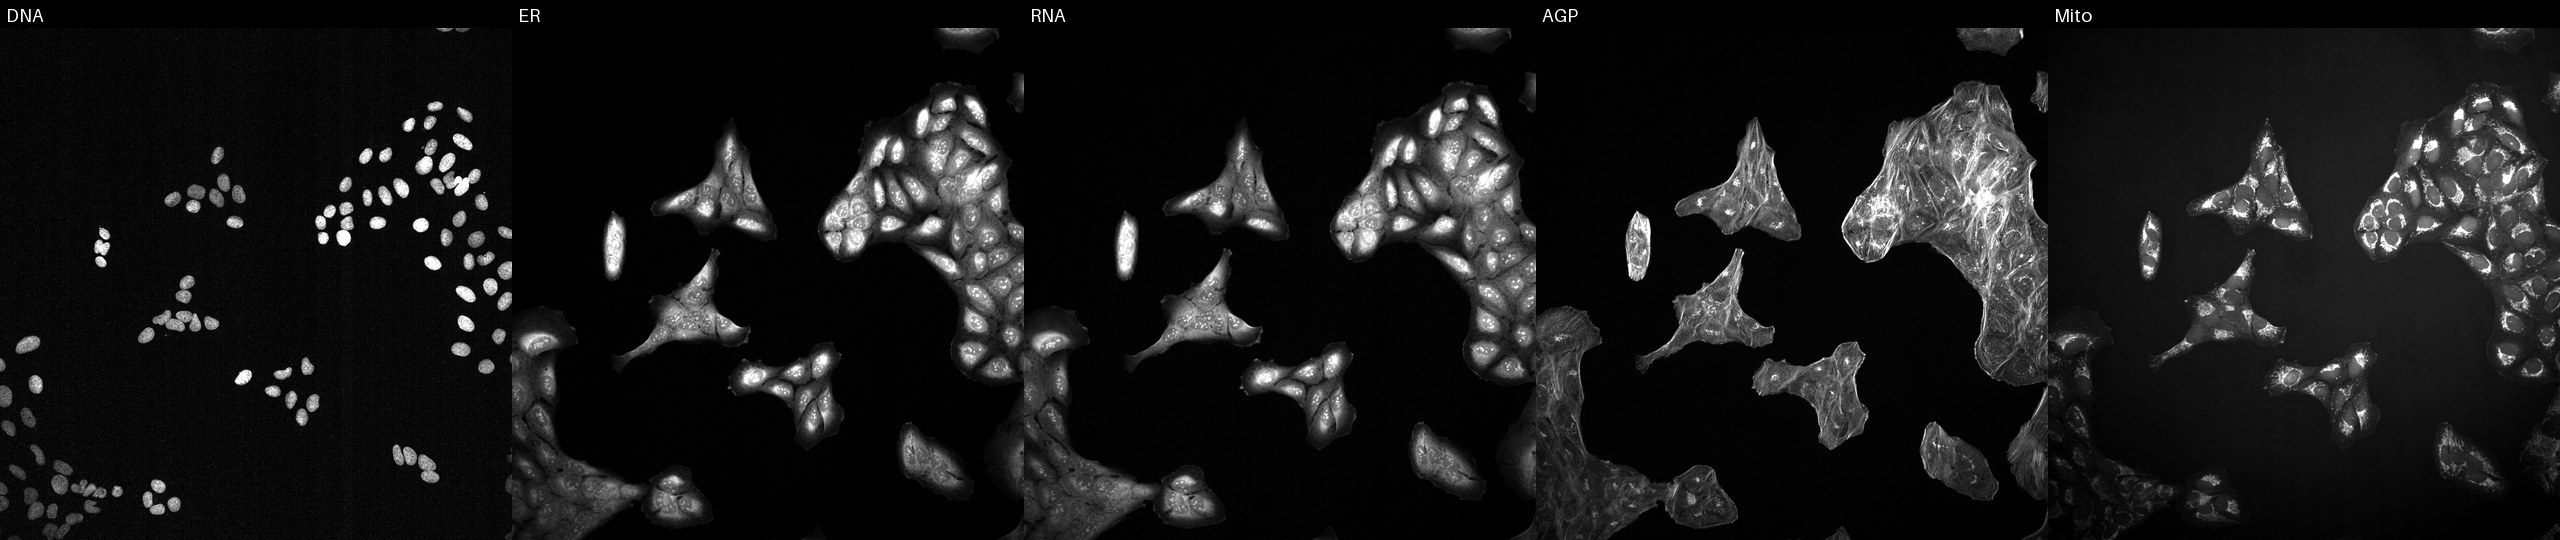
This image strip shows the five Cell Painting channels for a single field of U2OS cells treated with a small-molecule compound (InChIKey JUUFBMODXQKSTD-UHFFFAOYSA-N) (JUMP id JCP2022_042261). The five panels, left to right, show Hoechst 33342, concanavalin A, SYTO 14, phalloidin and WGA, MitoTracker. Source 2, plate 1053599503, well A23.